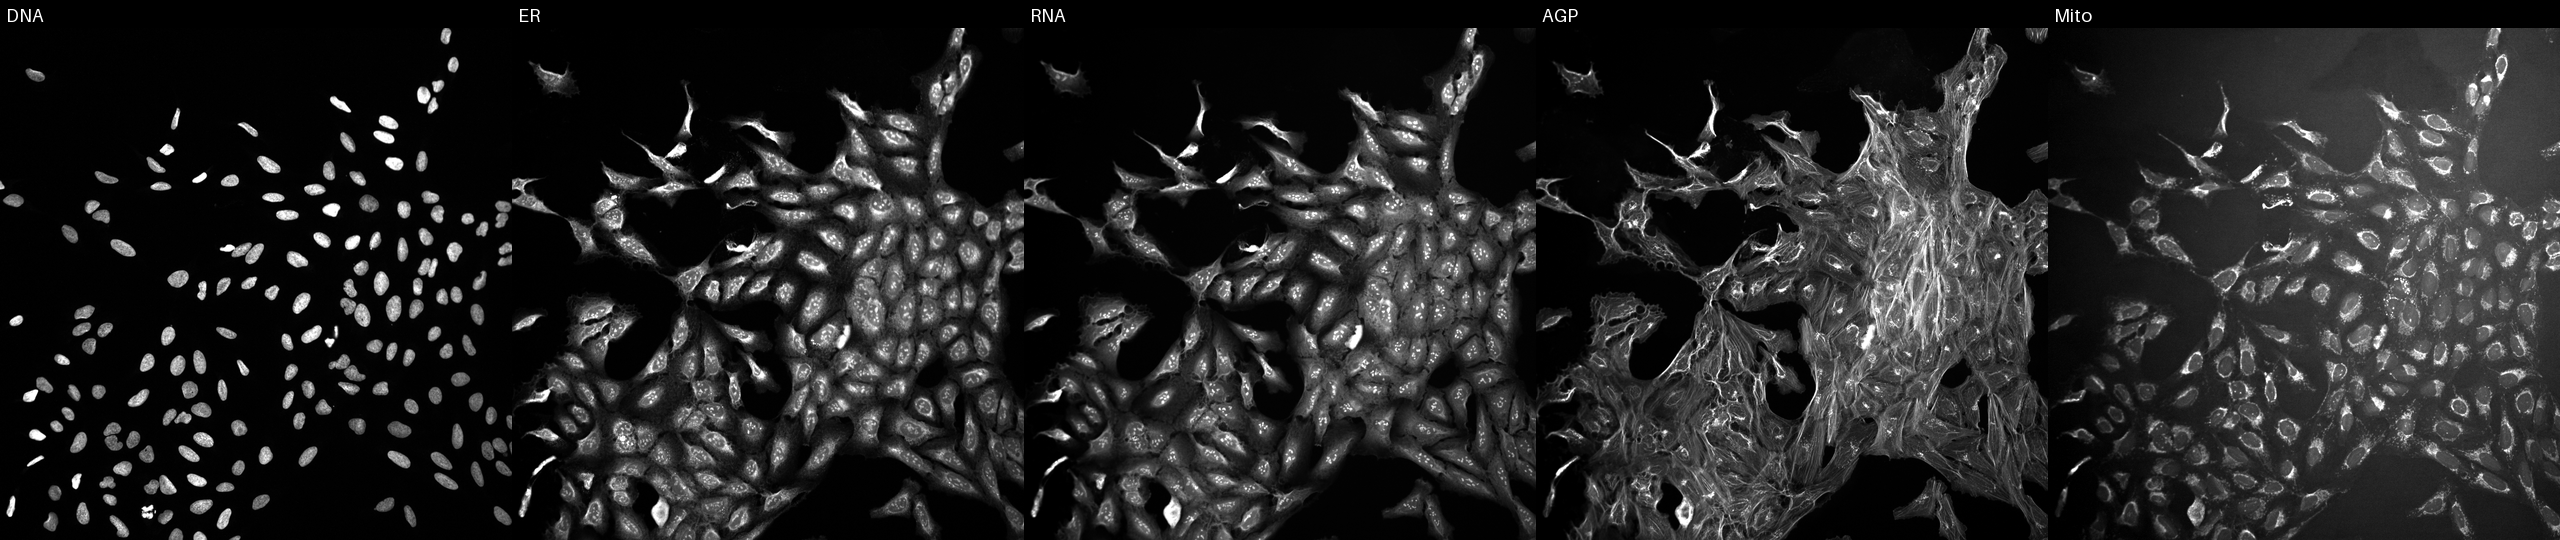
This image strip shows the five Cell Painting channels for a single field of U2OS cells perturbed with a small-molecule compound. Panels show, left to right, DNA (nuclei); ER (endoplasmic reticulum); RNA (nucleoli and cytoplasmic RNA); AGP (actin cytoskeleton, Golgi, and plasma membrane); Mito (mitochondria).